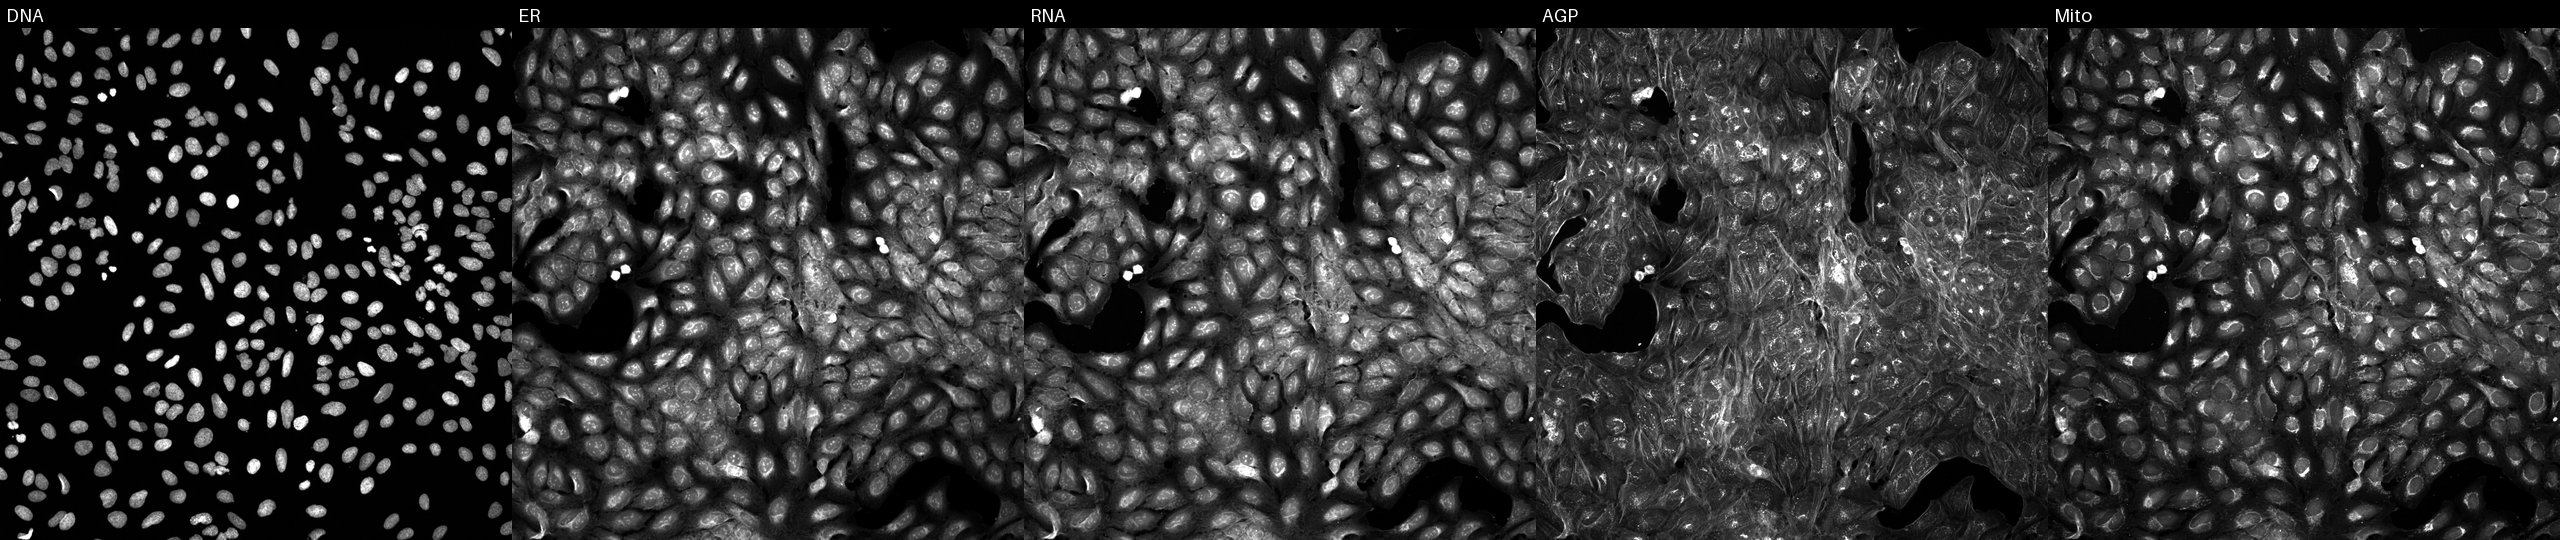
This image strip shows the five Cell Painting channels for a single field of U2OS cells treated with a small-molecule compound (InChIKey DIMGDVSQMXTXLC-UHFFFAOYSA-N) (JUMP id JCP2022_016124). The five panels, left to right, show DNA (nuclei); ER (endoplasmic reticulum); RNA (nucleoli and cytoplasmic RNA); AGP (actin cytoskeleton, Golgi, and plasma membrane); Mito (mitochondria).